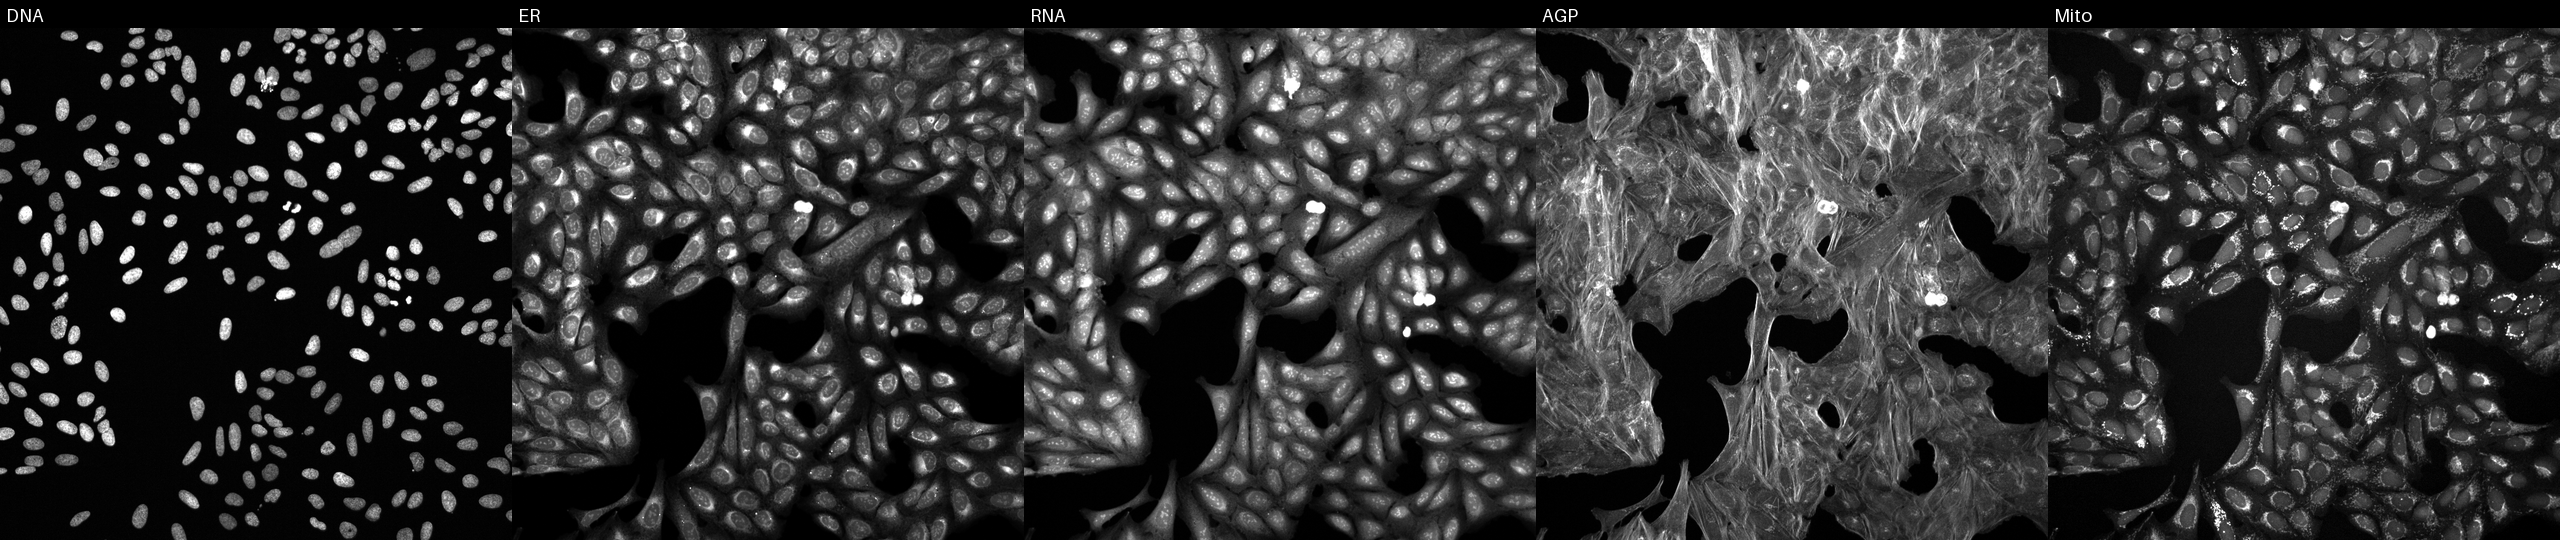
This image strip shows the five Cell Painting channels for a single field of U2OS cells exposed to a small-molecule compound (InChIKey IYAYHZZWYNXHEQ-UHFFFAOYSA-N). From left to right: DNA (nuclei); ER (endoplasmic reticulum); RNA (nucleoli and cytoplasmic RNA); AGP (actin cytoskeleton, Golgi, and plasma membrane); Mito (mitochondria).